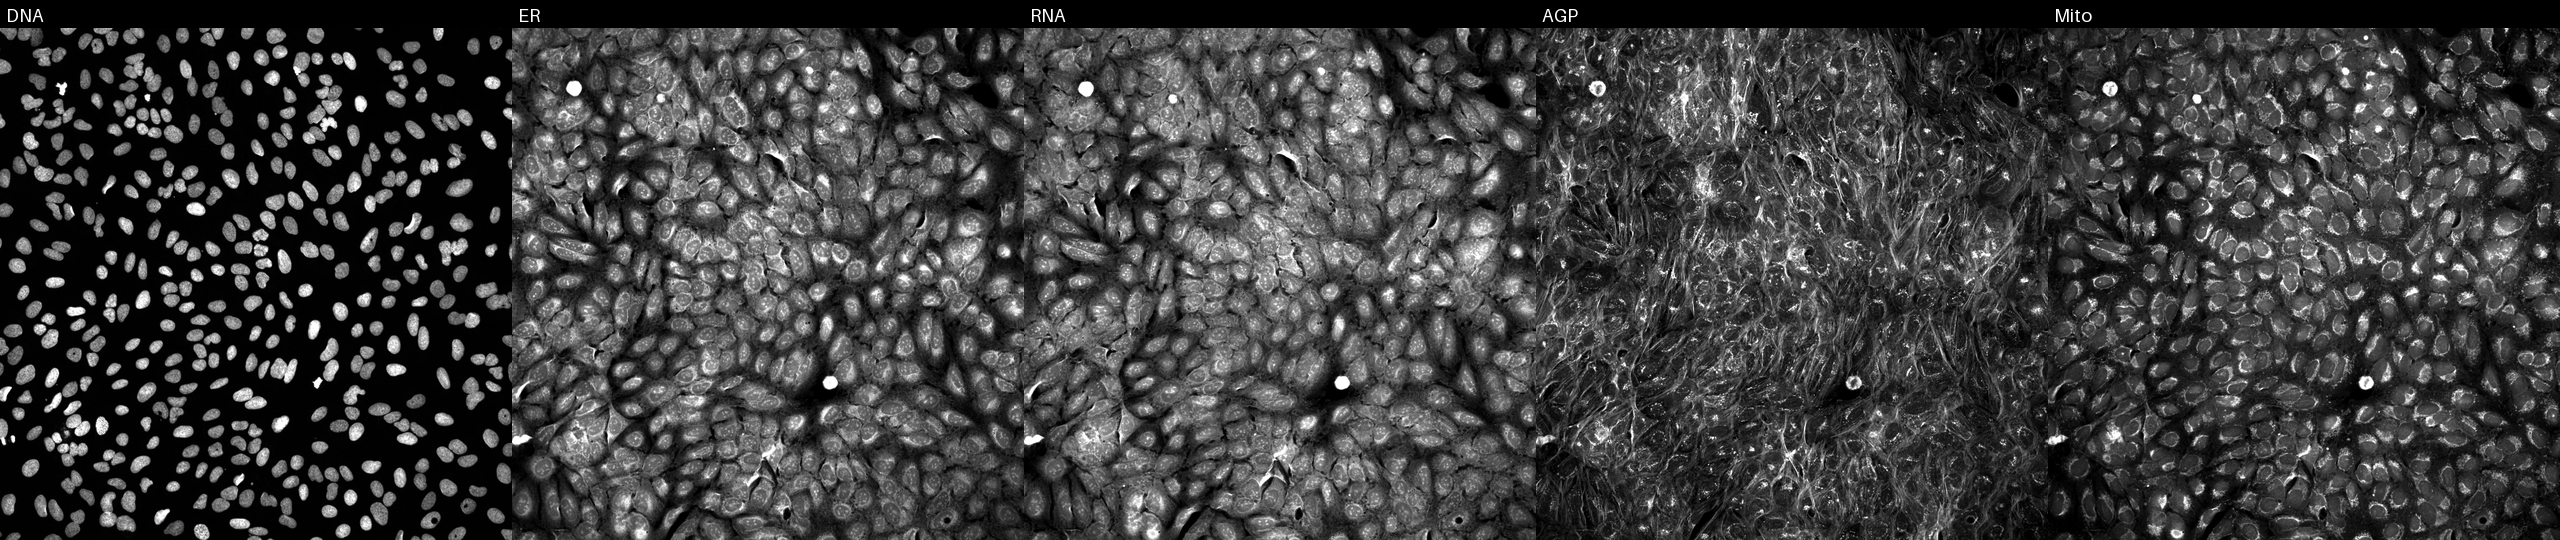
This image strip shows the five Cell Painting channels for a single field of U2OS cells exposed to a small-molecule compound. The five panels, left to right, show DNA (nuclei); ER (endoplasmic reticulum); RNA (nucleoli and cytoplasmic RNA); AGP (actin cytoskeleton, Golgi, and plasma membrane); Mito (mitochondria).